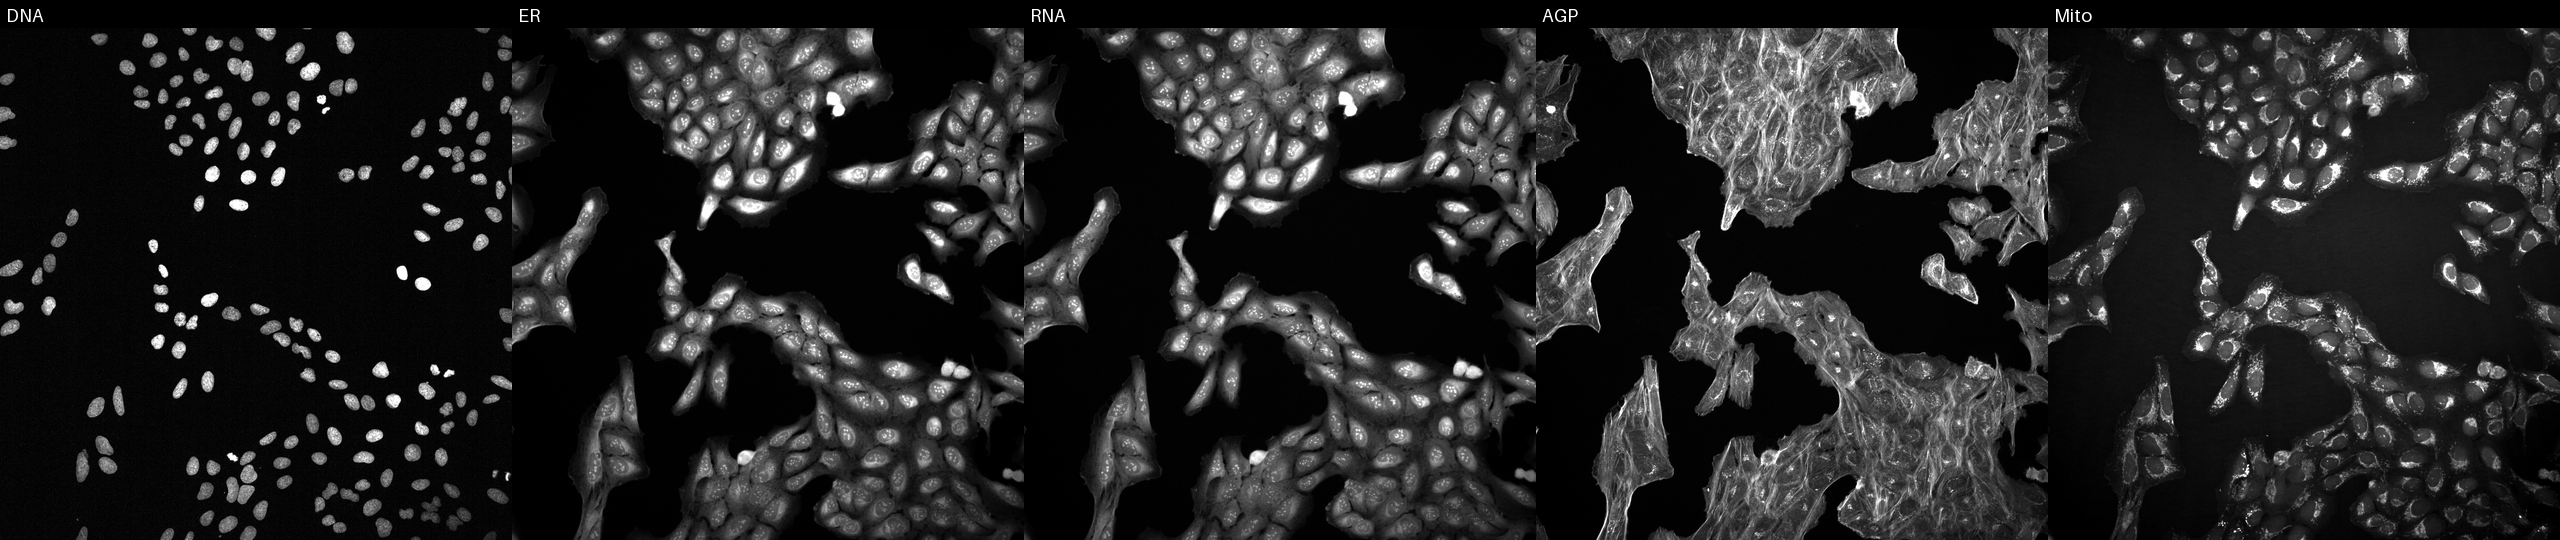
JUMP Cell Painting — TARGET2 plate. U2OS cells exposed to a small-molecule compound (InChIKey LMEKQMALGUDUQG-UHFFFAOYSA-N) (JUMP id JCP2022_050338). The five panels, left to right, show DNA (nuclei); ER (endoplasmic reticulum); RNA (nucleoli and cytoplasmic RNA); AGP (actin cytoskeleton, Golgi, and plasma membrane); Mito (mitochondria). Source 2, plate 1053600674, well I08.